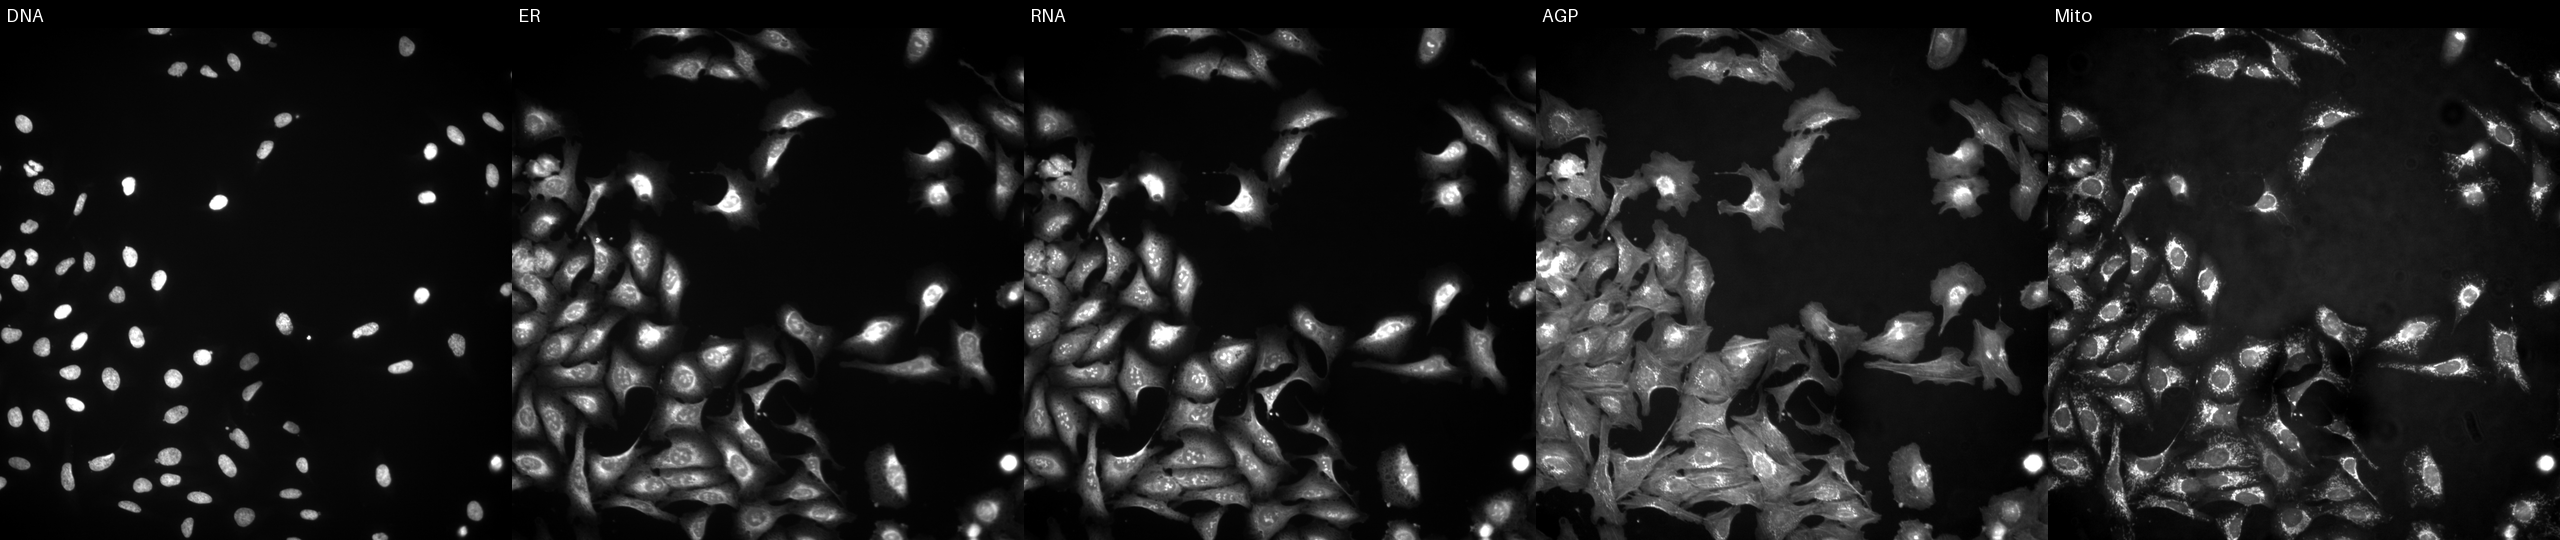
From left to right: DNA (nuclei); ER (endoplasmic reticulum); RNA (nucleoli and cytoplasmic RNA); AGP (actin cytoskeleton, Golgi, and plasma membrane); Mito (mitochondria). U2OS osteosarcoma cells with HSP90AA1 overexpressed (ORF). Cell Painting assay, JUMP-CP dataset. Source 4, plate BR00124790, well A18.